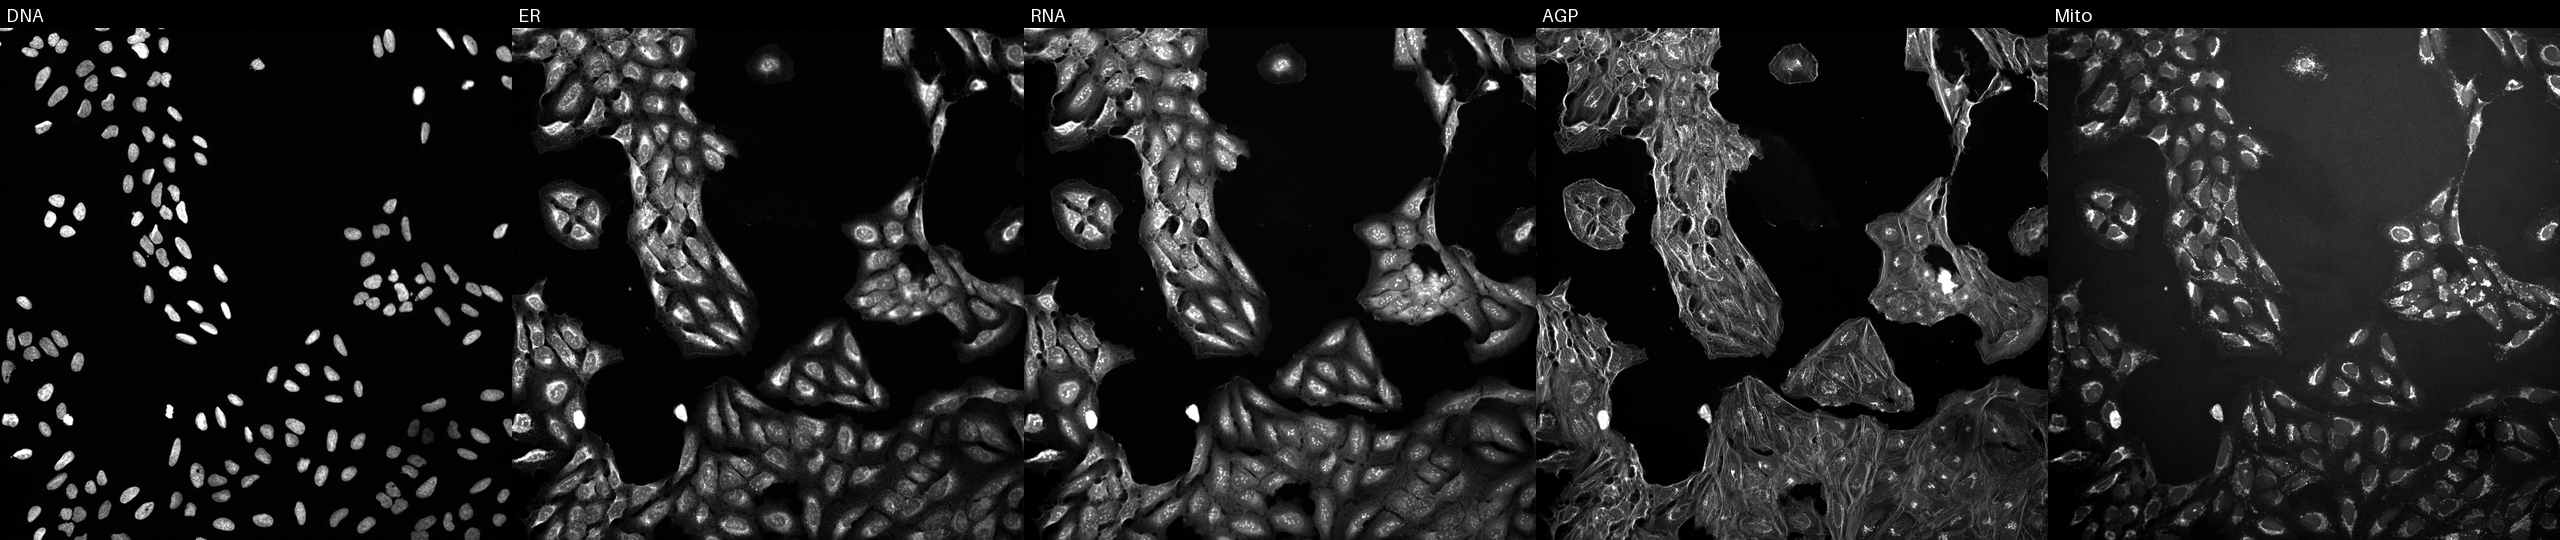
This image strip shows the five Cell Painting channels for a single field of U2OS cells treated with a small-molecule compound (InChIKey PVSVDCWLZAFSFI-UHFFFAOYSA-N) (JUMP id JCP2022_071268). The five panels, left to right, show DNA, ER, RNA, AGP, and Mito.